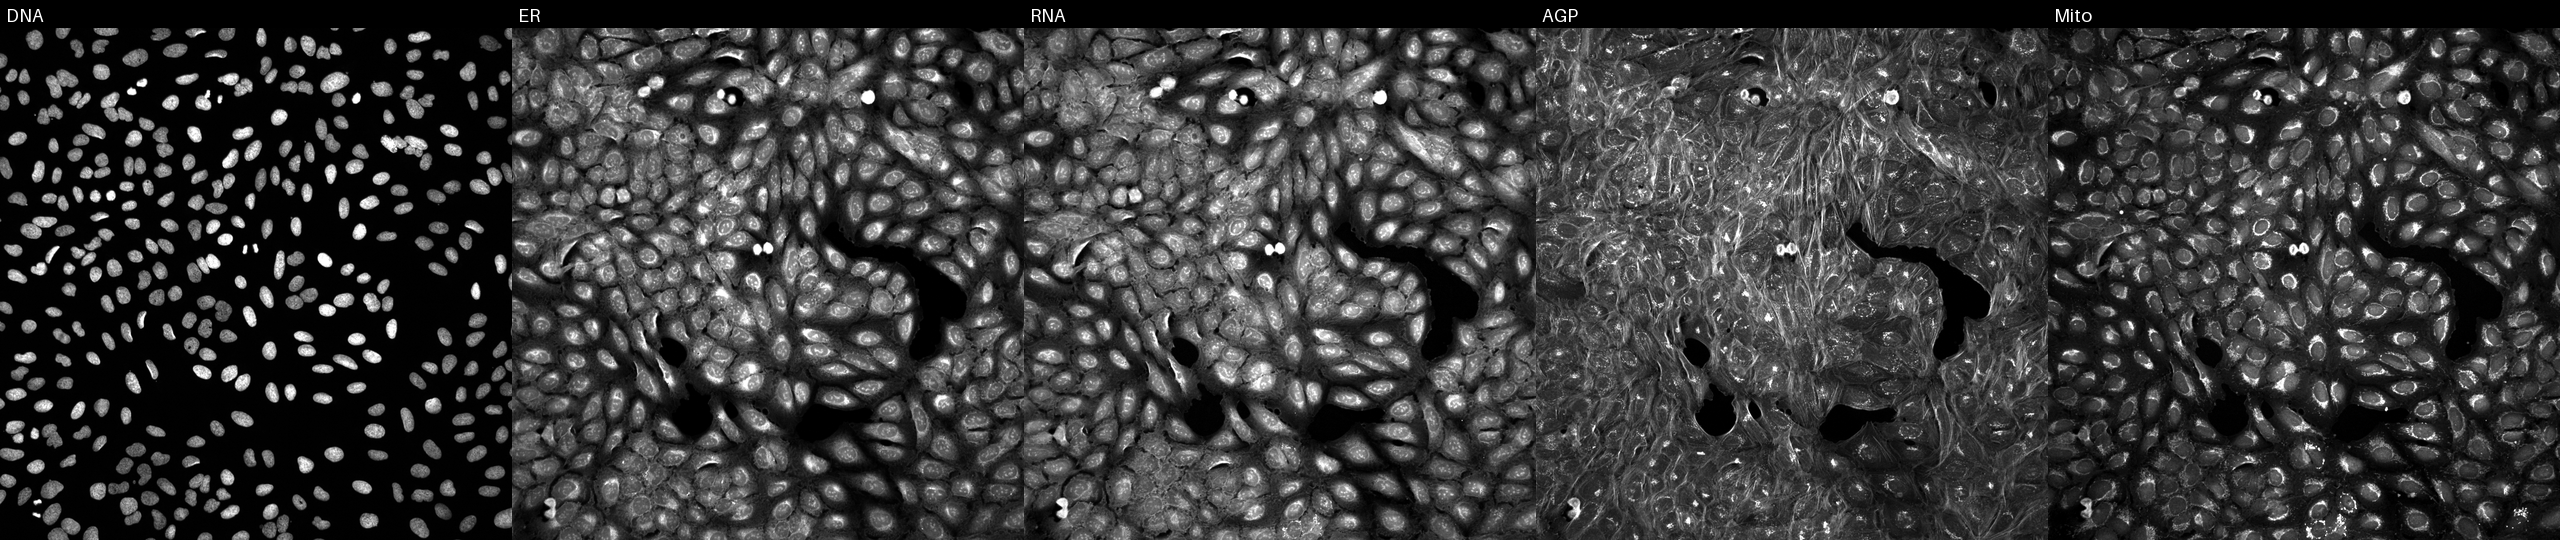
From left to right: Hoechst 33342, concanavalin A, SYTO 14, phalloidin and WGA, MitoTracker. U2OS osteosarcoma cells exposed to DMSO alone as a negative control (JUMP id JCP2022_033924). Cell Painting assay, JUMP-CP dataset.